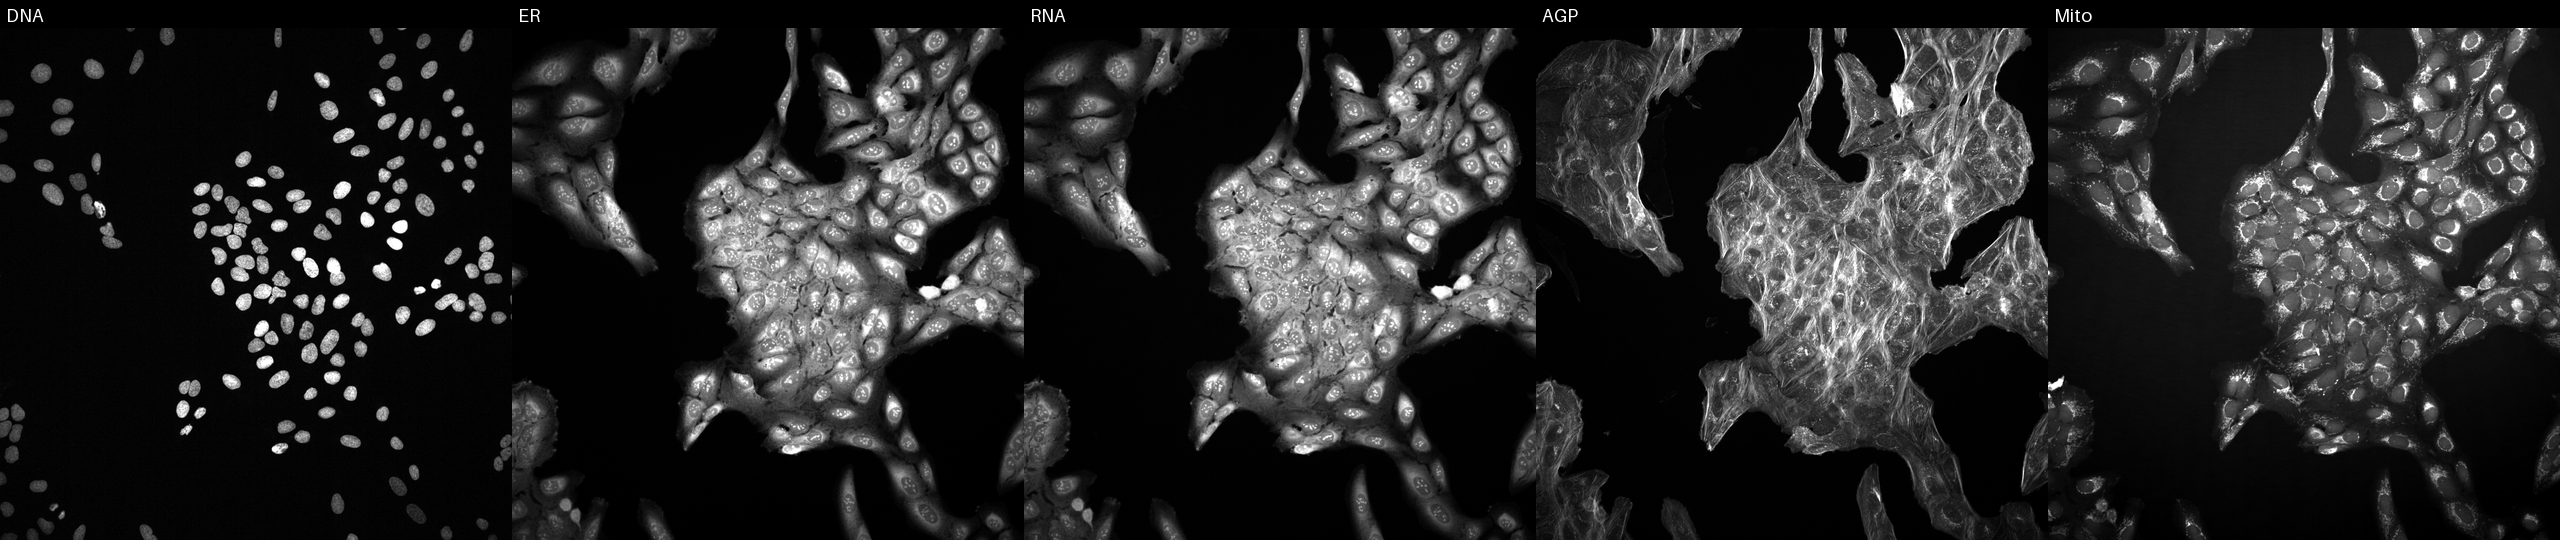
Channels (left→right): DNA (nuclei); ER (endoplasmic reticulum); RNA (nucleoli and cytoplasmic RNA); AGP (actin cytoskeleton, Golgi, and plasma membrane); Mito (mitochondria). U2OS osteosarcoma cells treated with a small-molecule compound (InChIKey HKQYGTCOTHHOMP-UHFFFAOYSA-N). Cell Painting assay, JUMP-CP dataset.